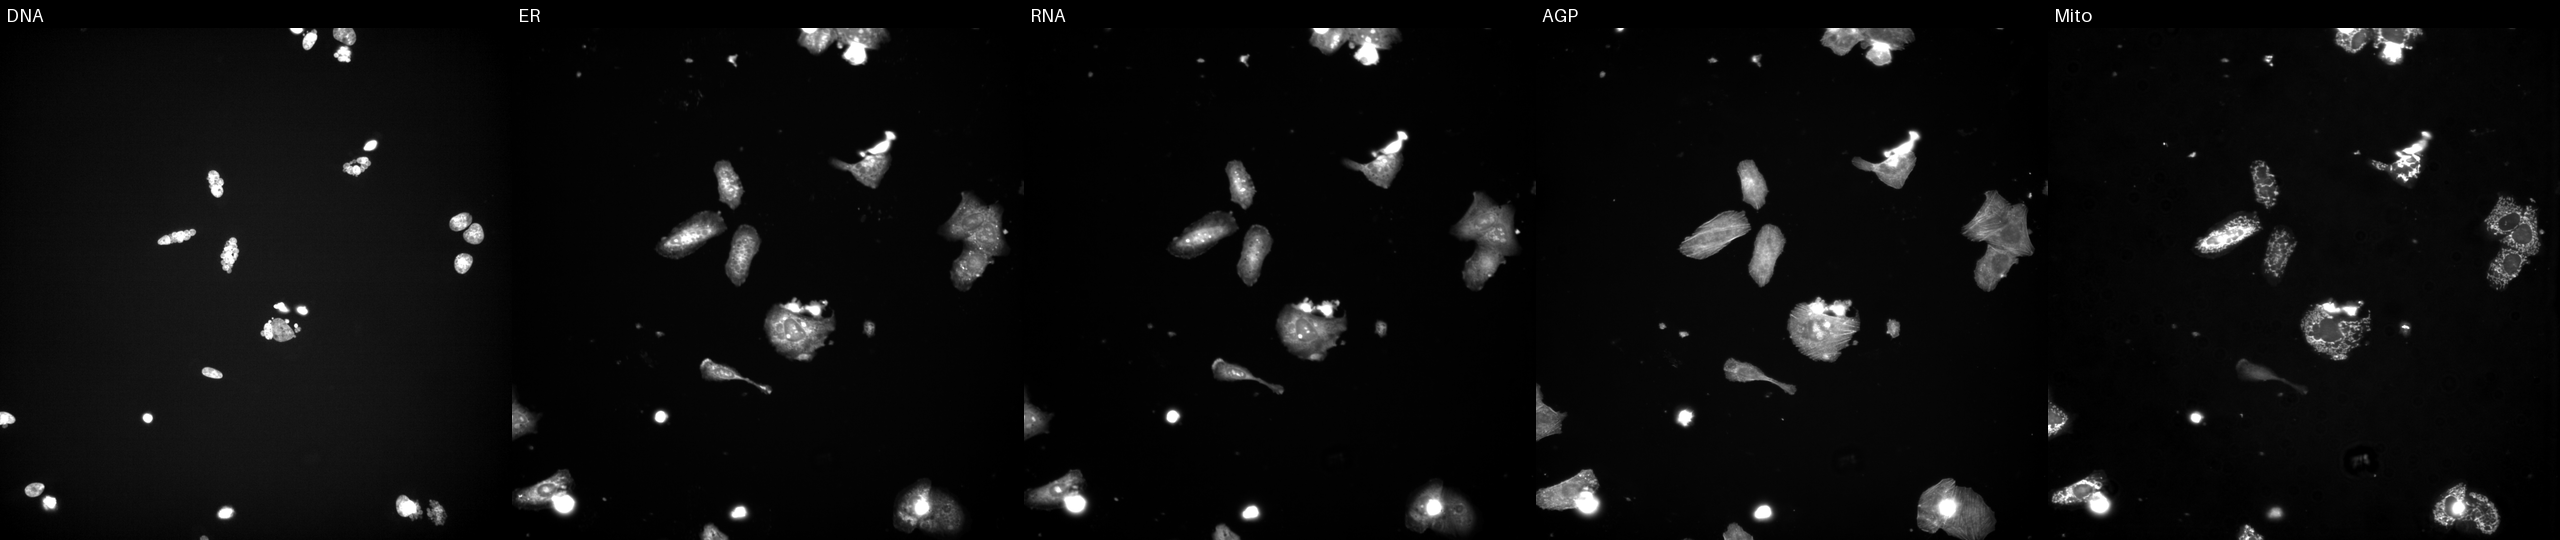
From left to right: DNA, ER, RNA, AGP, and Mito. U2OS osteosarcoma cells exposed to a small-molecule compound. Cell Painting assay, JUMP-CP dataset. Source 3, plate JCPQC051, well M15.